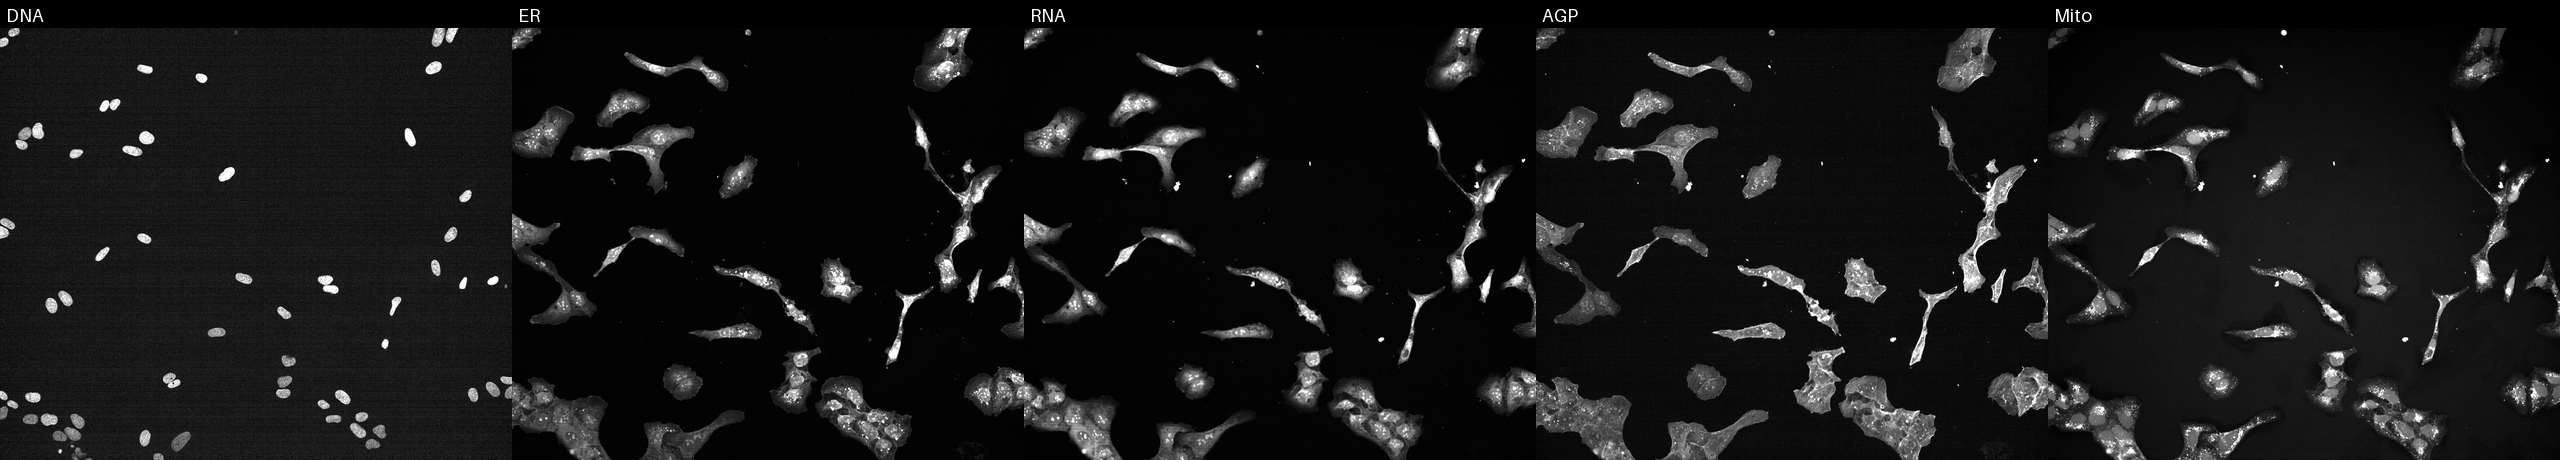
Five-channel Cell Painting image of U2OS cells treated with a small-molecule compound (JUMP id JCP2022_074702). From left to right: DNA, ER, RNA, AGP, and Mito.